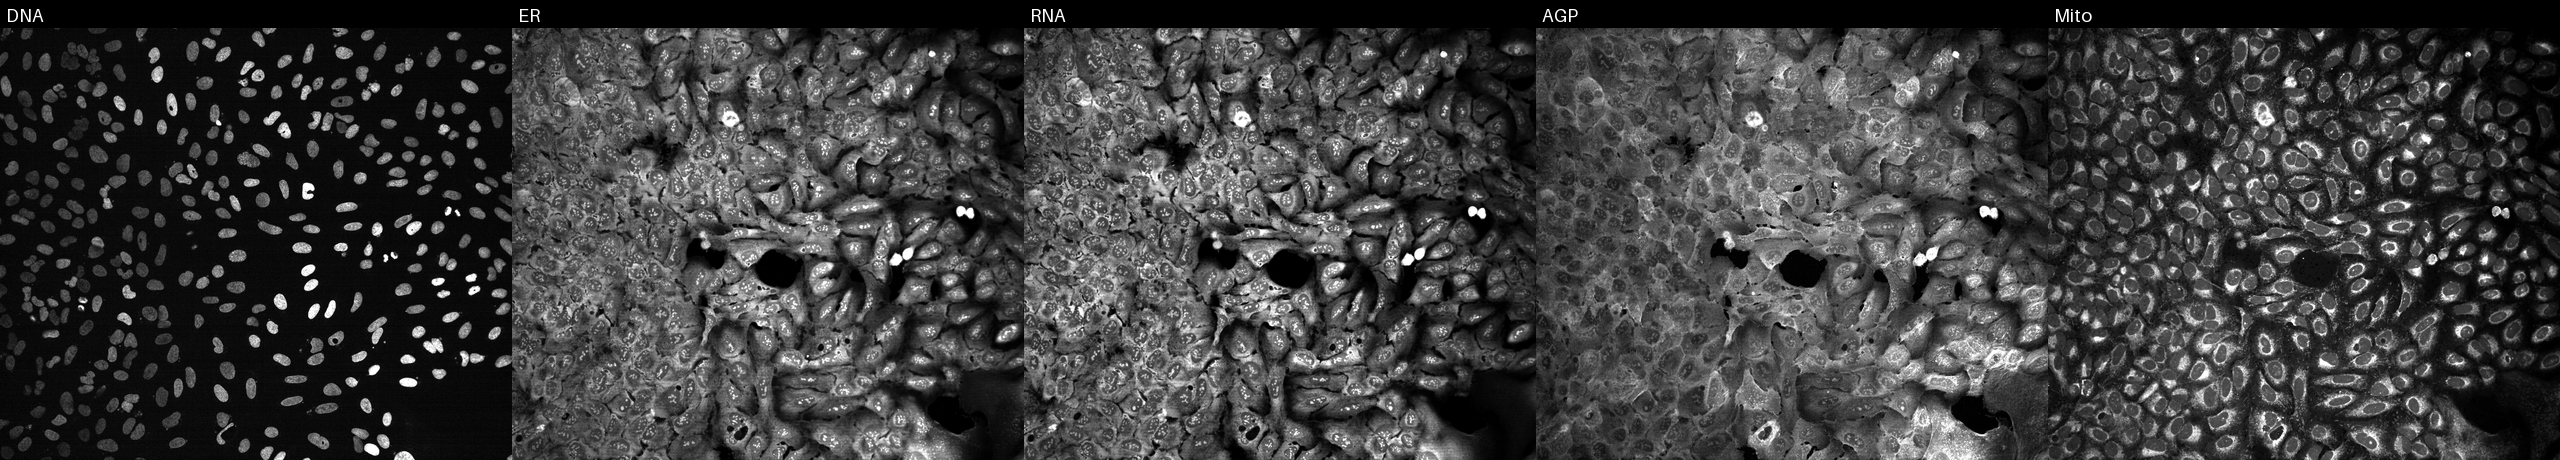
This image strip shows the five Cell Painting channels for a single field of U2OS cells CRISPR-edited to disrupt EIF1. The five panels, left to right, show DNA (nuclei); ER (endoplasmic reticulum); RNA (nucleoli and cytoplasmic RNA); AGP (actin cytoskeleton, Golgi, and plasma membrane); Mito (mitochondria).